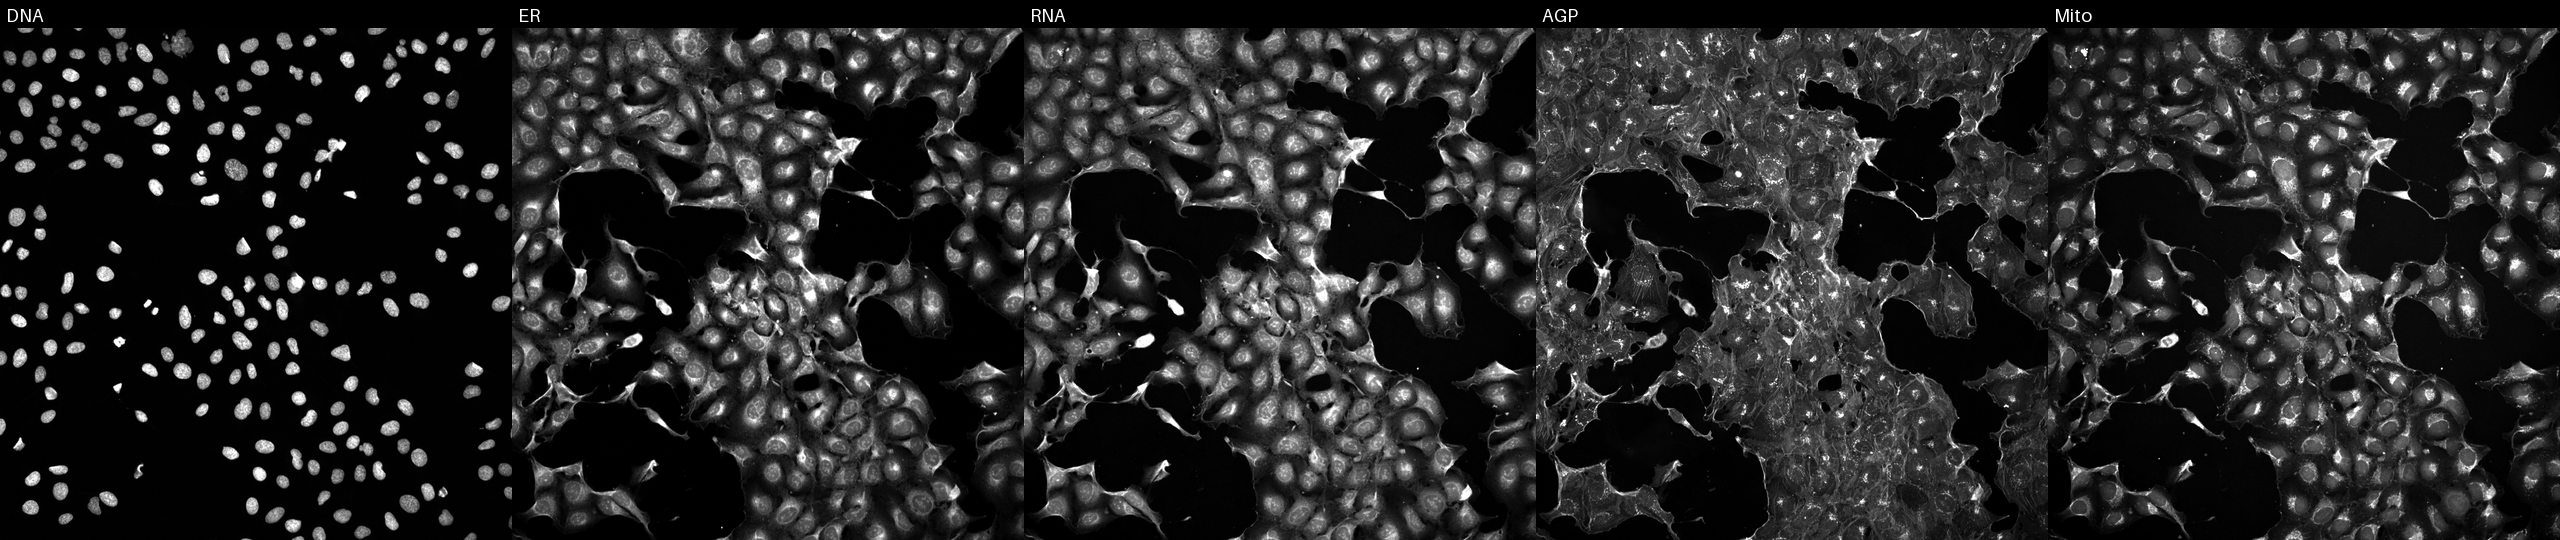
U2OS cells, Cell Painting assay, perturbed with a small-molecule compound (InChIKey GDVRVPIXWXOKQO-UHFFFAOYSA-N). Panels show, left to right, DNA, ER, RNA, AGP, and Mito. Each panel is percentile-stretched 16-bit fluorescence. Source 5, plate ACPJUM051, well E19.